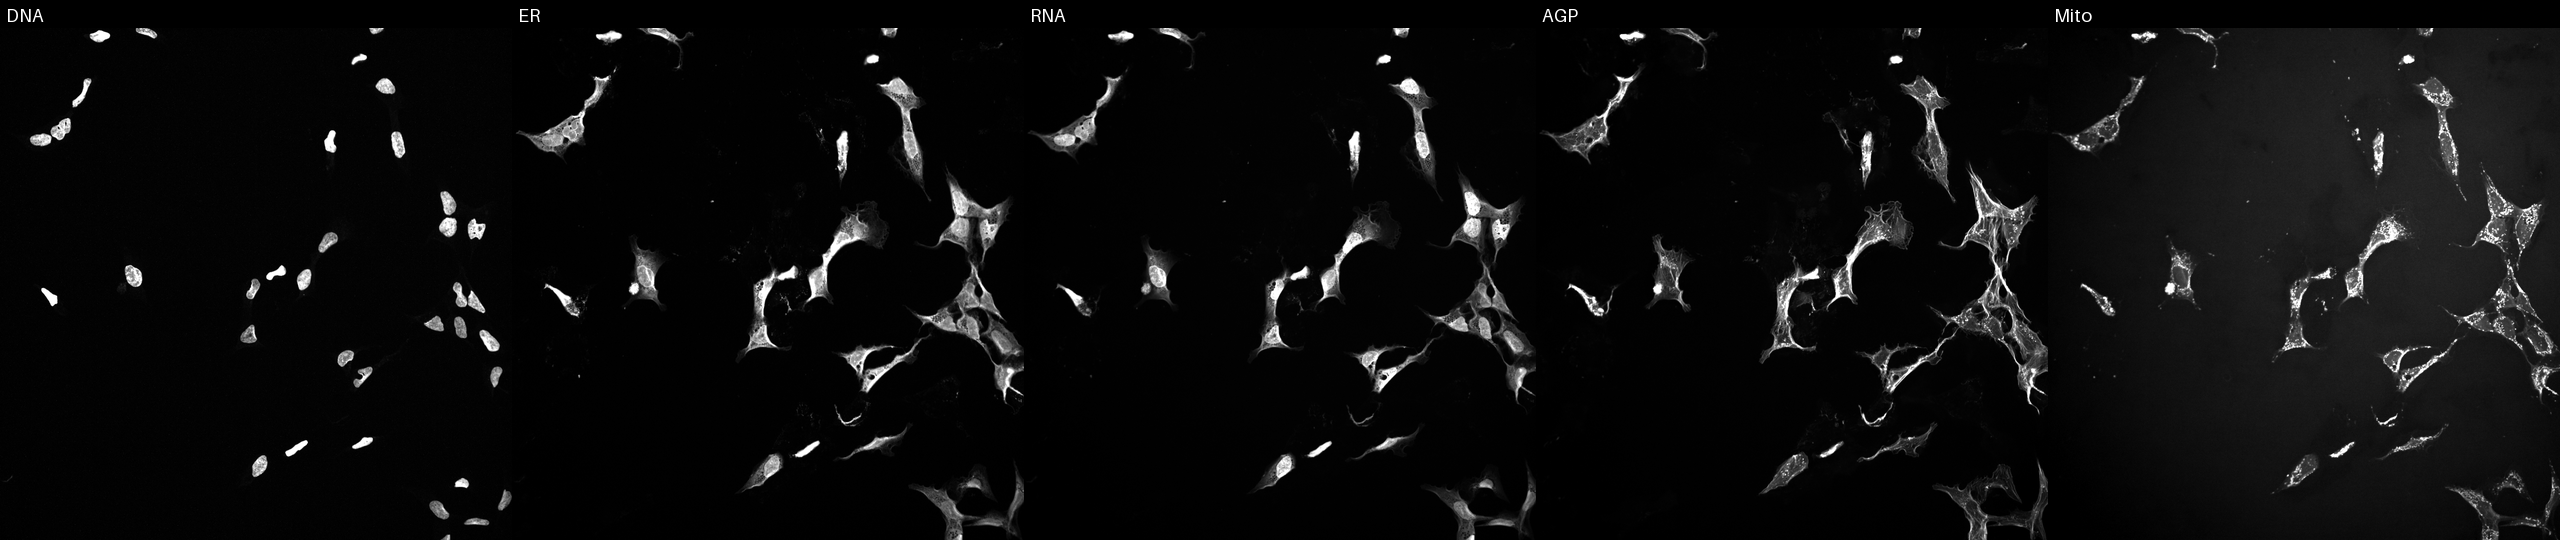
Five-channel Cell Painting image of U2OS cells treated with a small-molecule compound (InChIKey XLSYZSRXVVCHLS-UHFFFAOYSA-N) (JUMP id JCP2022_104437). Channels (left→right): DNA, ER, RNA, AGP, and Mito. Source 10, plate Dest210727-153003, well H11.